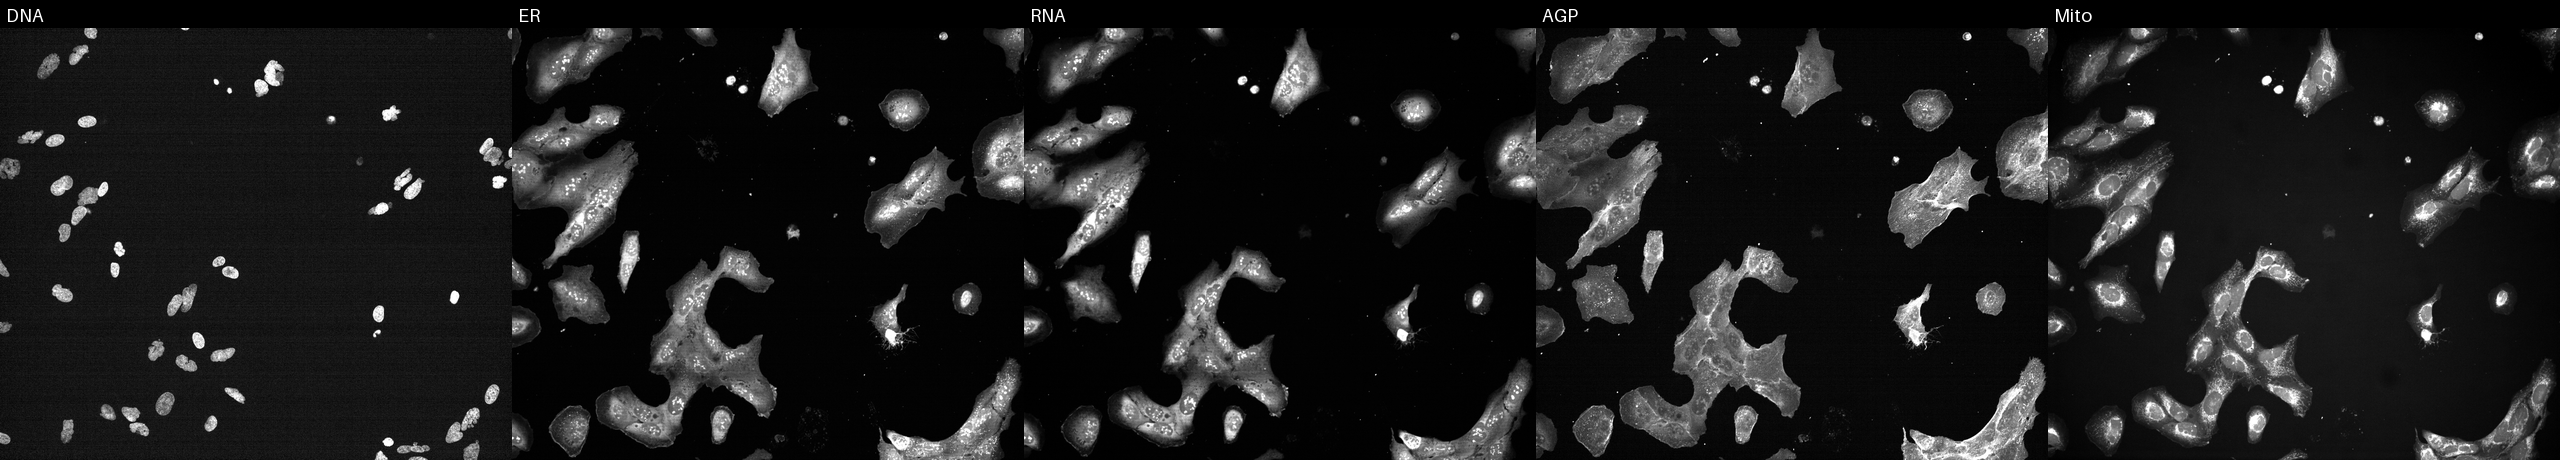
U2OS cells, Cell Painting assay, perturbed with a small-molecule compound [SMILES: CN(c1ccccc1CN=c1[nH]c(=Nc2ccc3[nH]c(O)cc3c2)[nH]cc1C(F)(F)F)S(C)(=O)=O] (JUMP id JCP2022_027206). From left to right: DNA, ER, RNA, AGP, and Mito. Each panel is percentile-stretched 16-bit fluorescence.